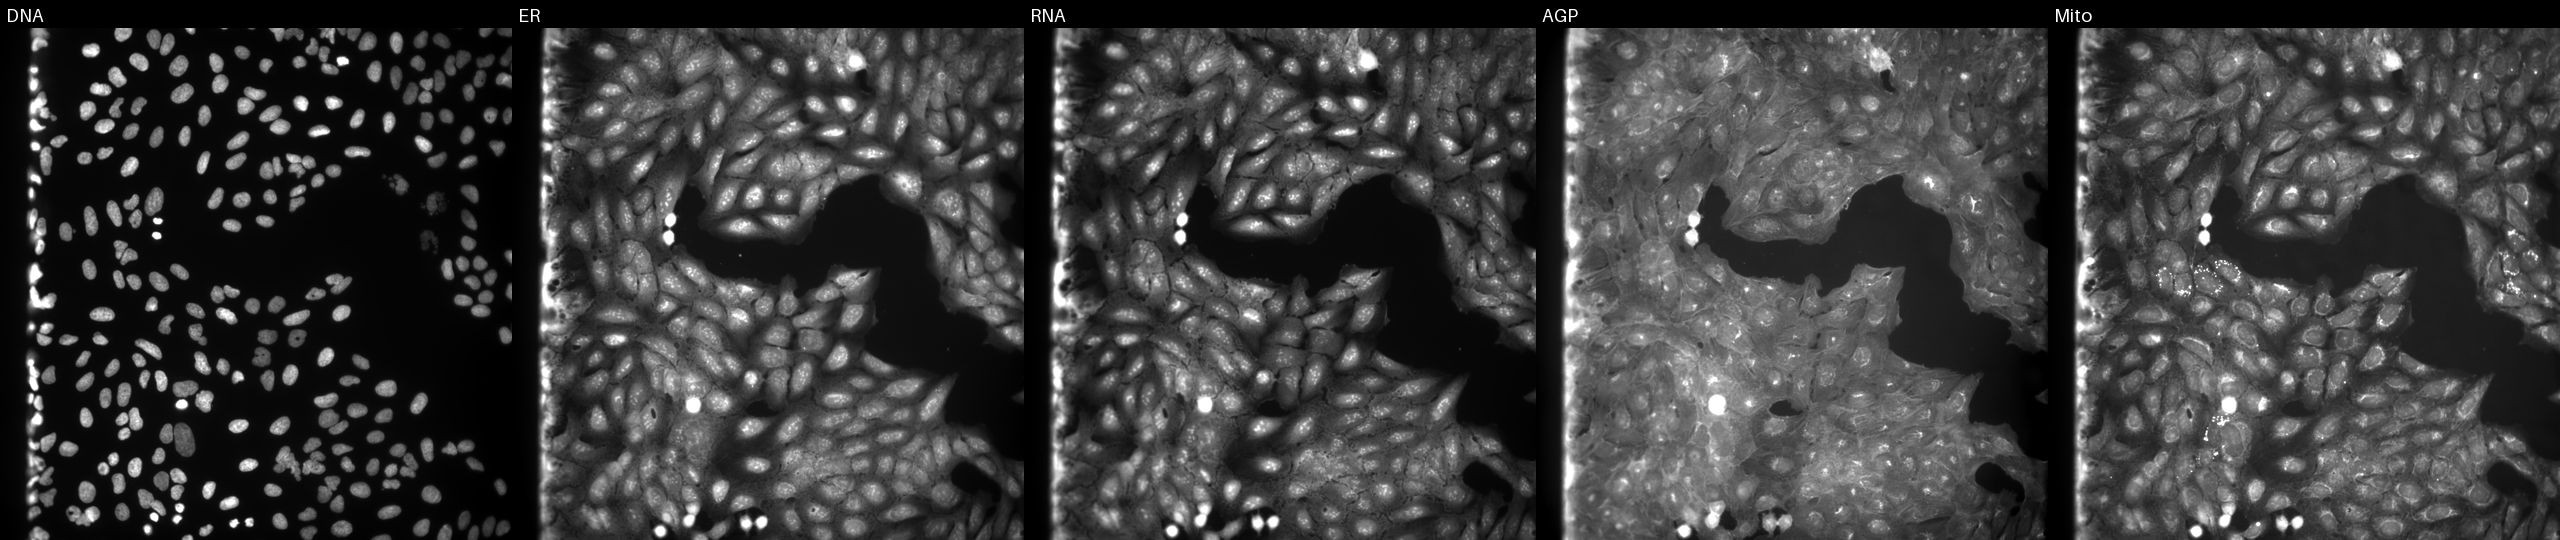
High-content fluorescence microscopy (Cell Painting). Cell line: U2OS. Perturbation: exposed to a small-molecule compound (InChIKey NKXGKGPZUANCIU-UHFFFAOYSA-N) (JUMP id JCP2022_059677). The five panels, left to right, show Hoechst 33342, concanavalin A, SYTO 14, phalloidin and WGA, MitoTracker. Source 9, plate GR00003382, well I04.